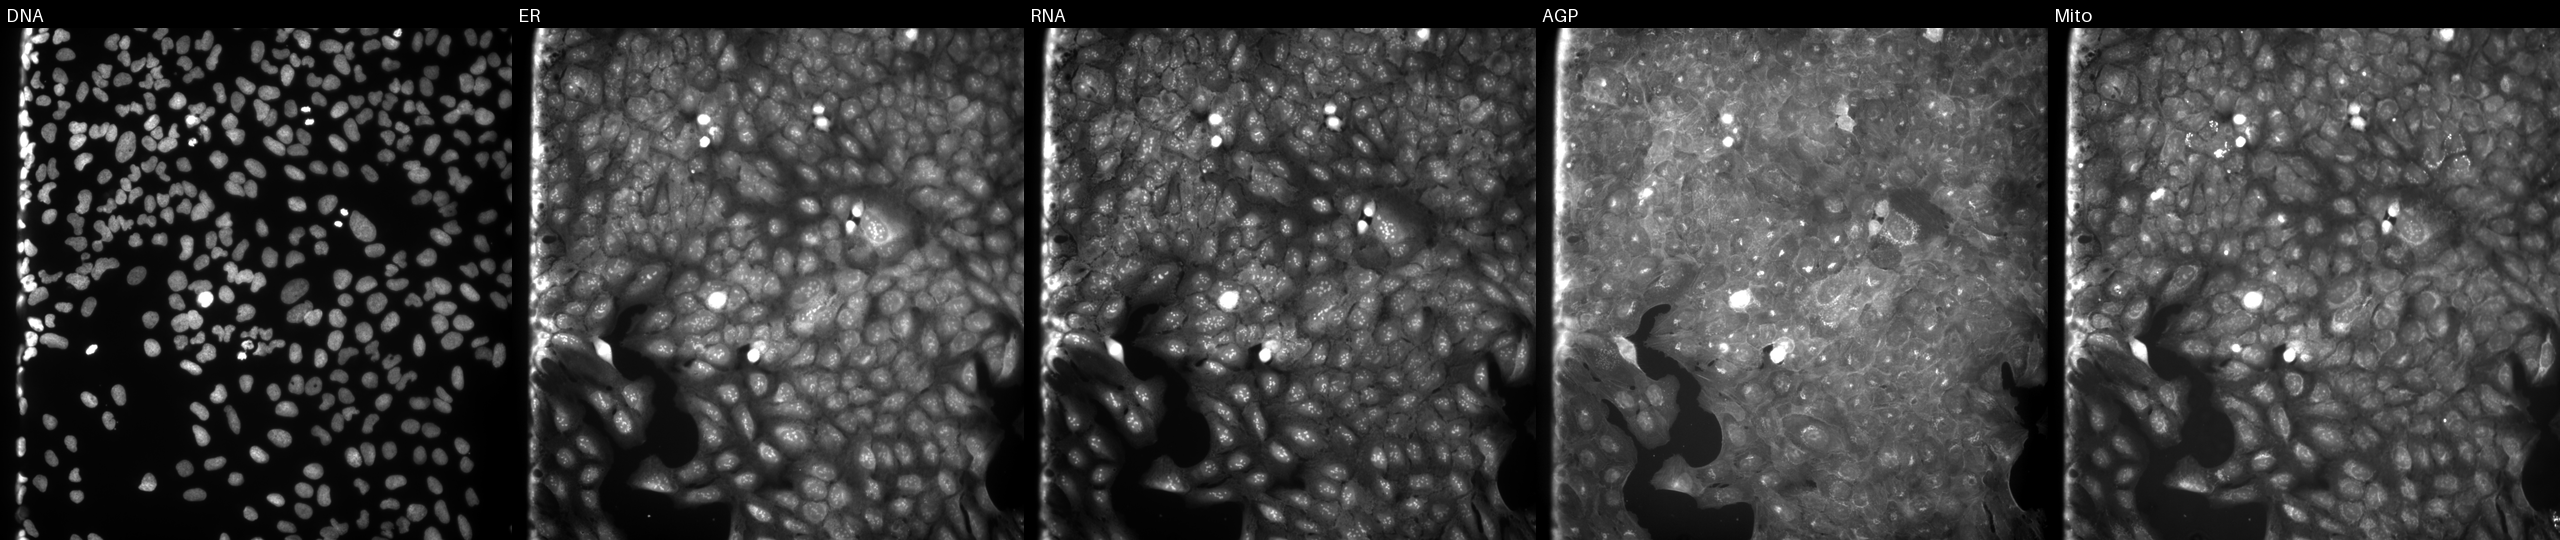
From left to right: DNA, ER, RNA, AGP, and Mito. U2OS osteosarcoma cells exposed to a small-molecule compound (InChIKey ASMUJXNKLWUFRB-UHFFFAOYSA-N) (JUMP id JCP2022_003548). Cell Painting assay, JUMP-CP dataset.